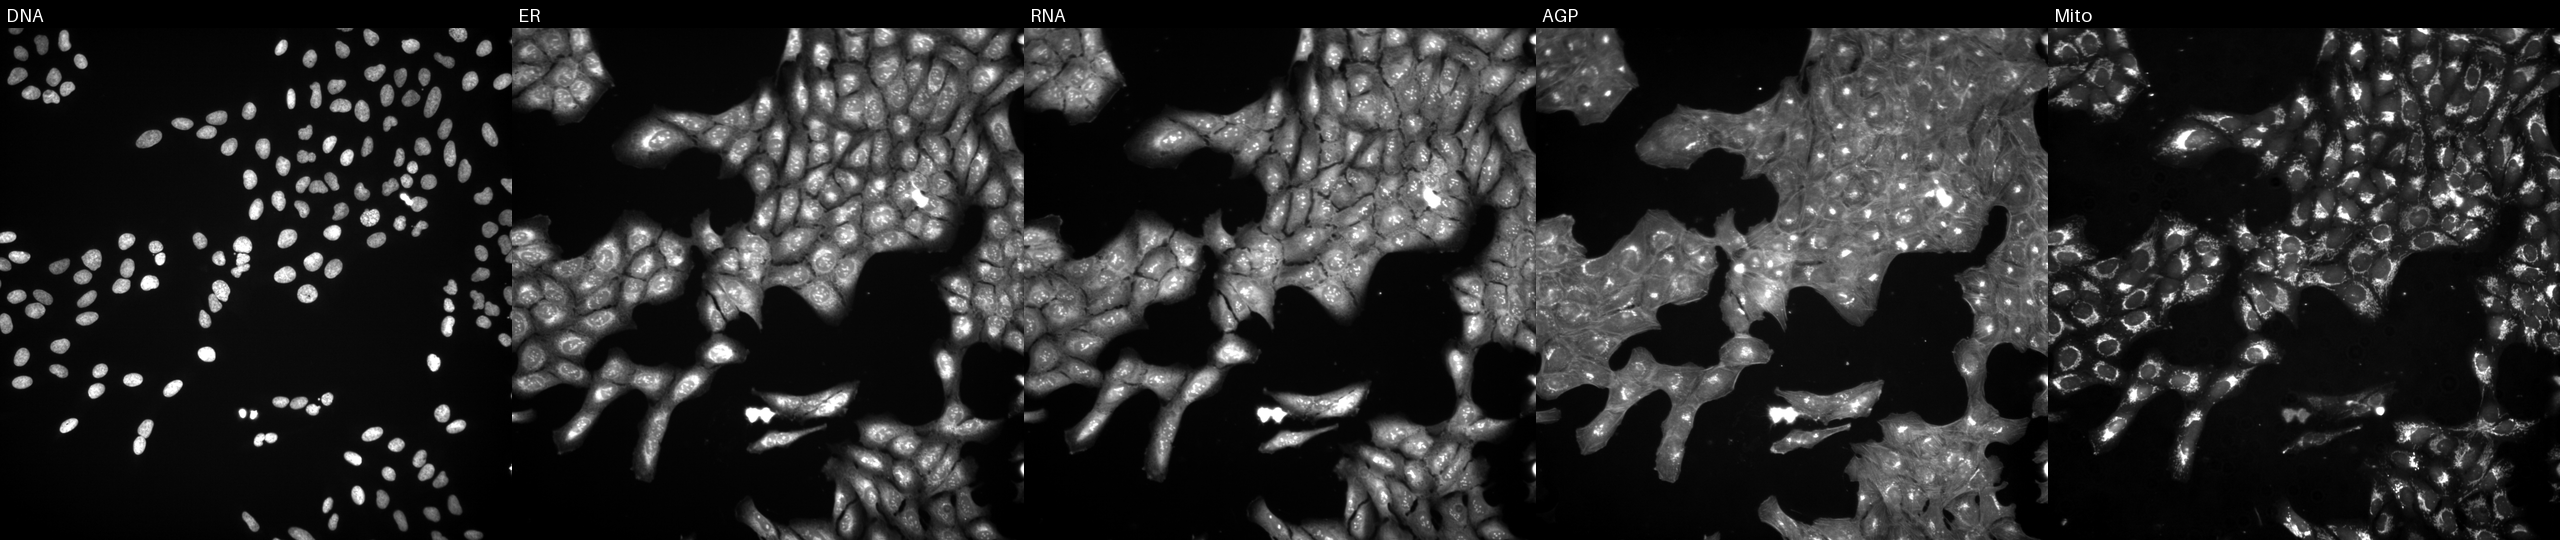
U2OS cells, Cell Painting assay, treated with DMSO vehicle only (negative control) (JUMP id JCP2022_033924). The five panels, left to right, show DNA (nuclei); ER (endoplasmic reticulum); RNA (nucleoli and cytoplasmic RNA); AGP (actin cytoskeleton, Golgi, and plasma membrane); Mito (mitochondria). Each panel is percentile-stretched 16-bit fluorescence.